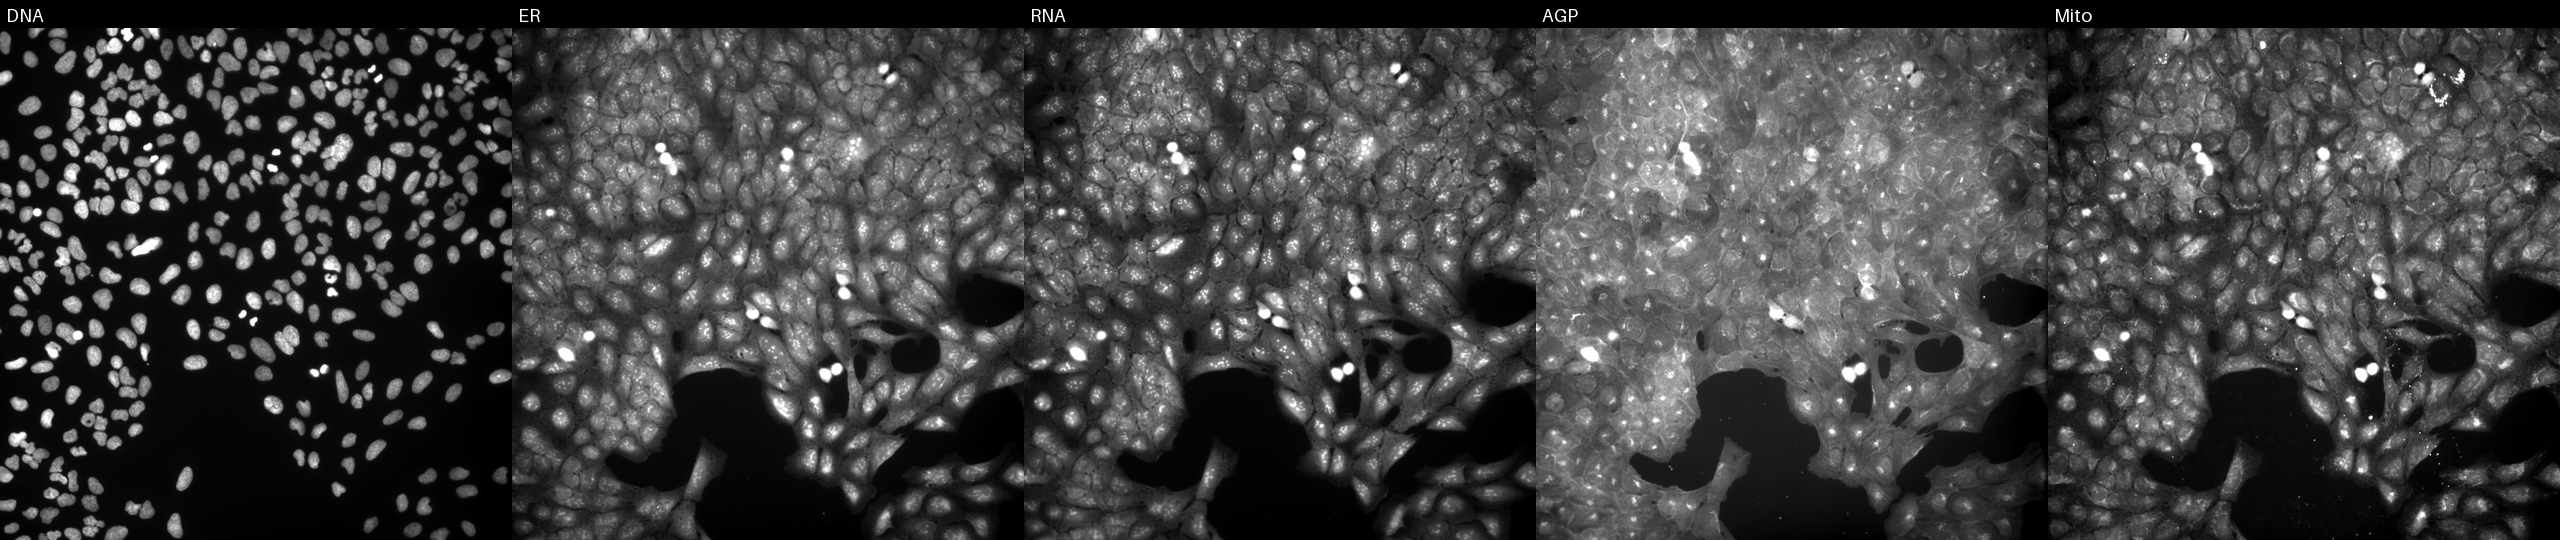
The five panels, left to right, show DNA, ER, RNA, AGP, and Mito. U2OS osteosarcoma cells treated with a small-molecule compound (InChIKey SEEBLPAOAWTWBF-UHFFFAOYSA-N) [SMILES: CC(=O)Nc1ccc(S(=O)(=O)NNC(=O)c2cccc(Cl)c2)cc1] (JUMP id JCP2022_082615). Cell Painting assay, JUMP-CP dataset. Source 9, plate GR00003381, well Q28.